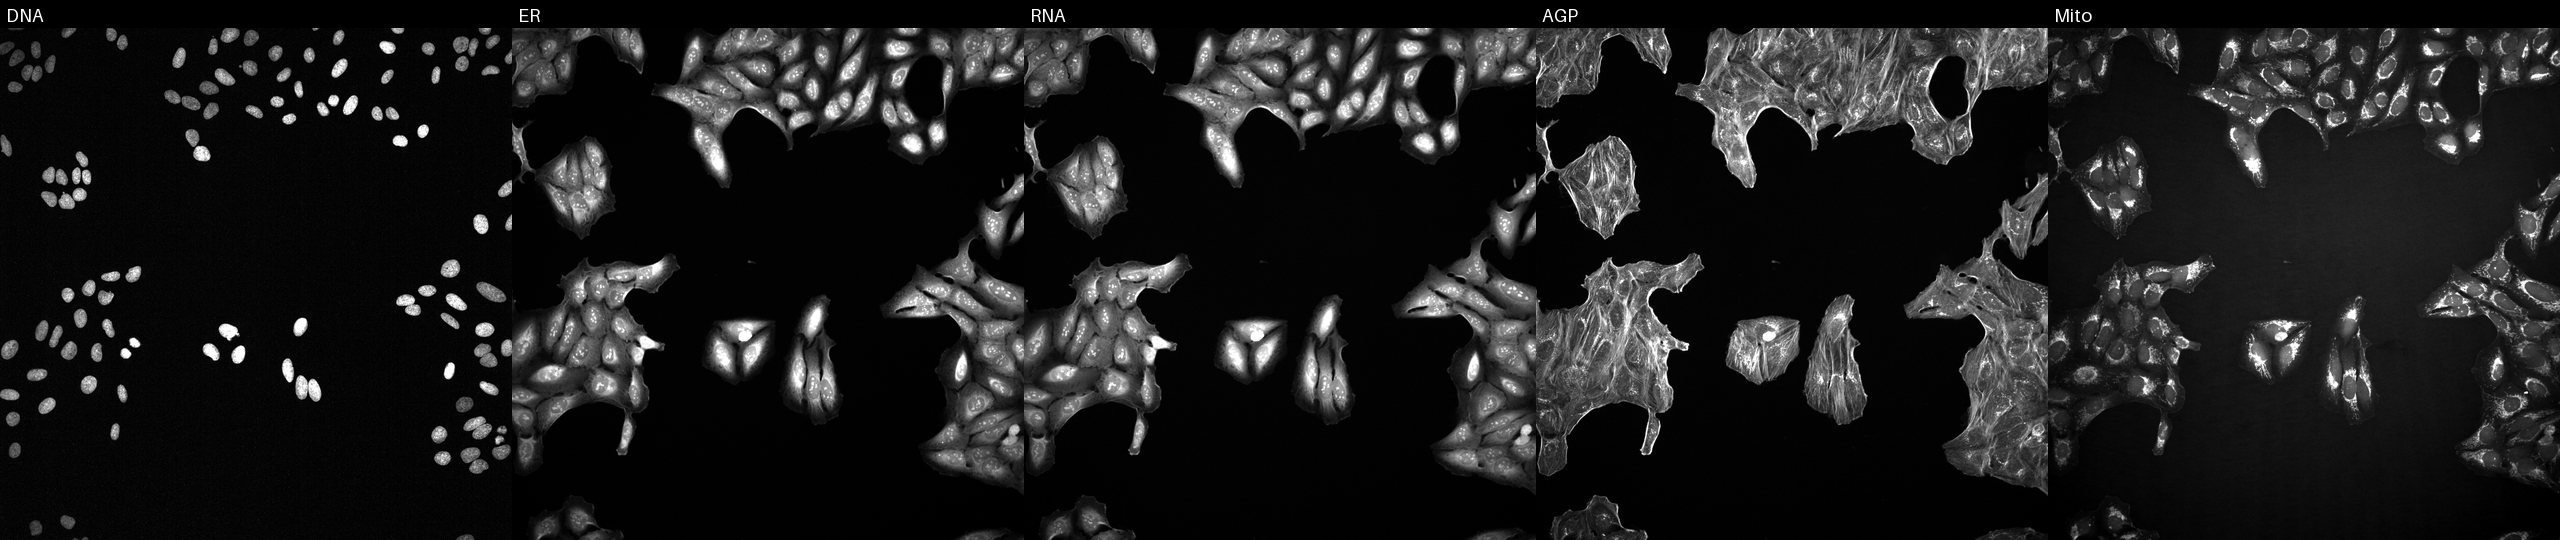
Panels show, left to right, DNA (nuclei); ER (endoplasmic reticulum); RNA (nucleoli and cytoplasmic RNA); AGP (actin cytoskeleton, Golgi, and plasma membrane); Mito (mitochondria). U2OS osteosarcoma cells exposed to a small-molecule compound (InChIKey ORZBMWATKXOTRM-UHFFFAOYSA-N). Cell Painting assay, JUMP-CP dataset.